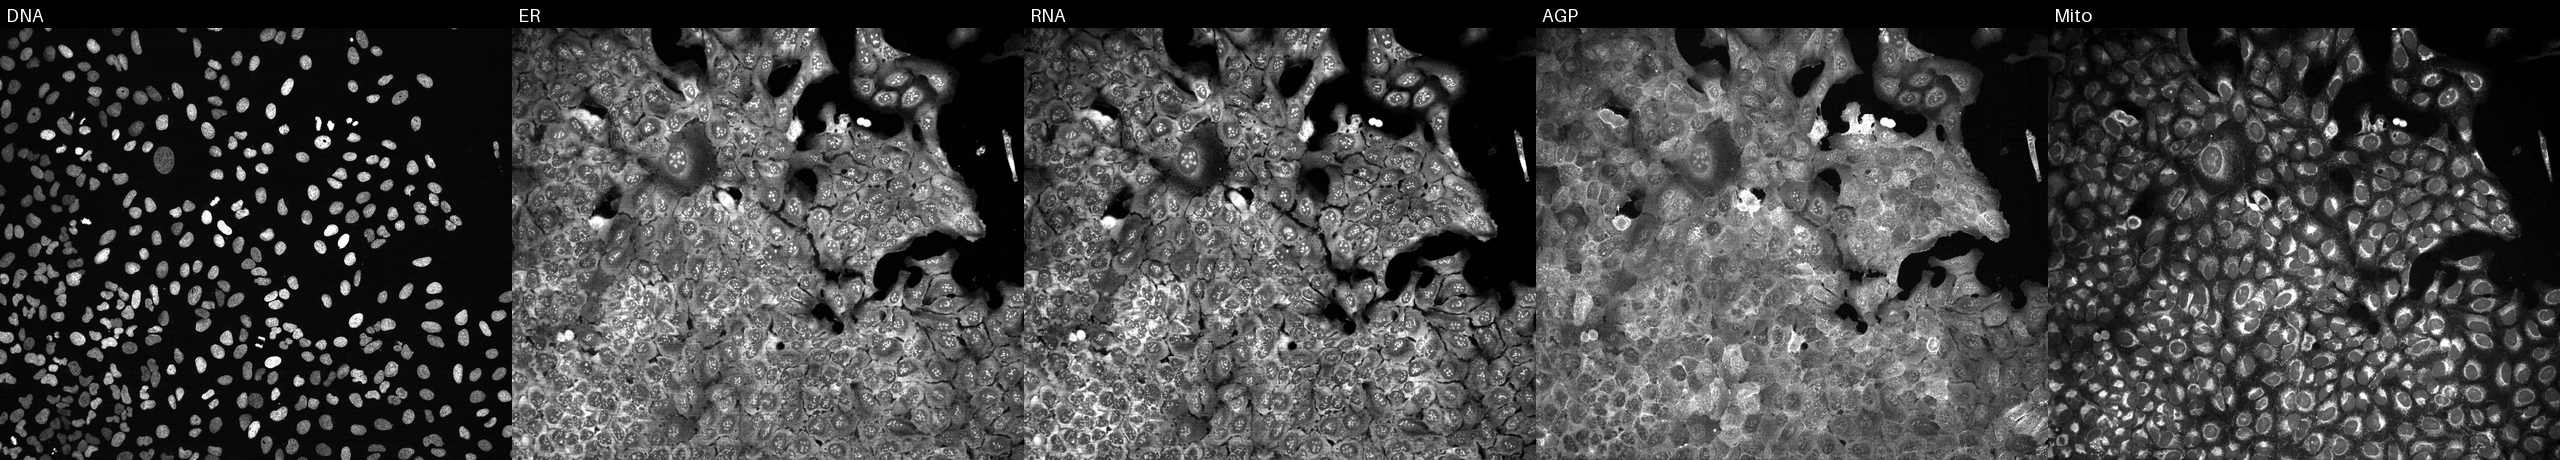
High-content fluorescence microscopy (Cell Painting). Cell line: U2OS. Perturbation: CRISPR-edited to disrupt SEPT9 (JUMP id JCP2022_806268). From left to right: DNA (nuclei); ER (endoplasmic reticulum); RNA (nucleoli and cytoplasmic RNA); AGP (actin cytoskeleton, Golgi, and plasma membrane); Mito (mitochondria).